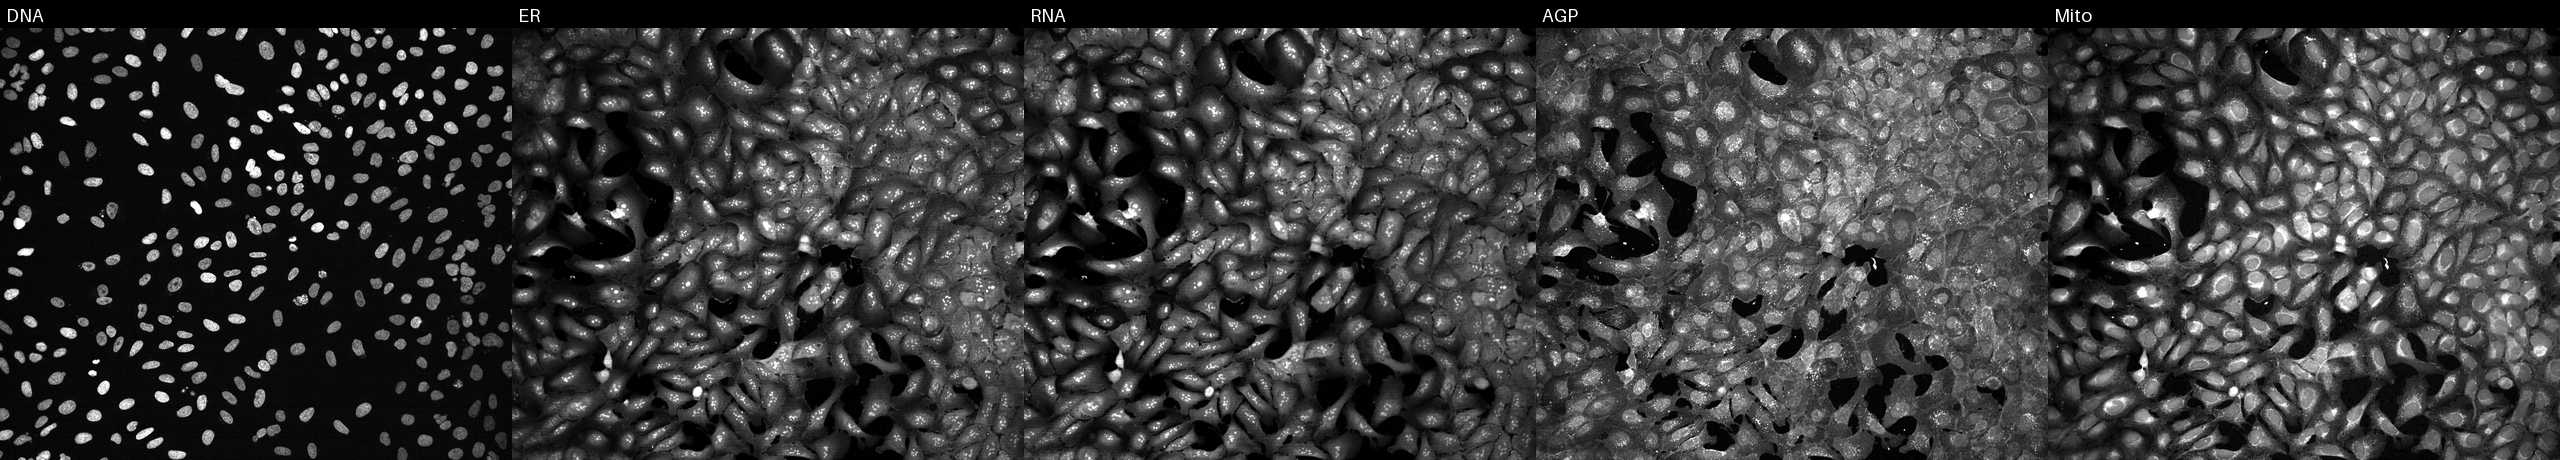
Panels show, left to right, DNA (nuclei); ER (endoplasmic reticulum); RNA (nucleoli and cytoplasmic RNA); AGP (actin cytoskeleton, Golgi, and plasma membrane); Mito (mitochondria). U2OS osteosarcoma cells CRISPR-edited to disrupt AARSD1. Cell Painting assay, JUMP-CP dataset. Source 13, plate CP-CC9-R1-01, well B19.